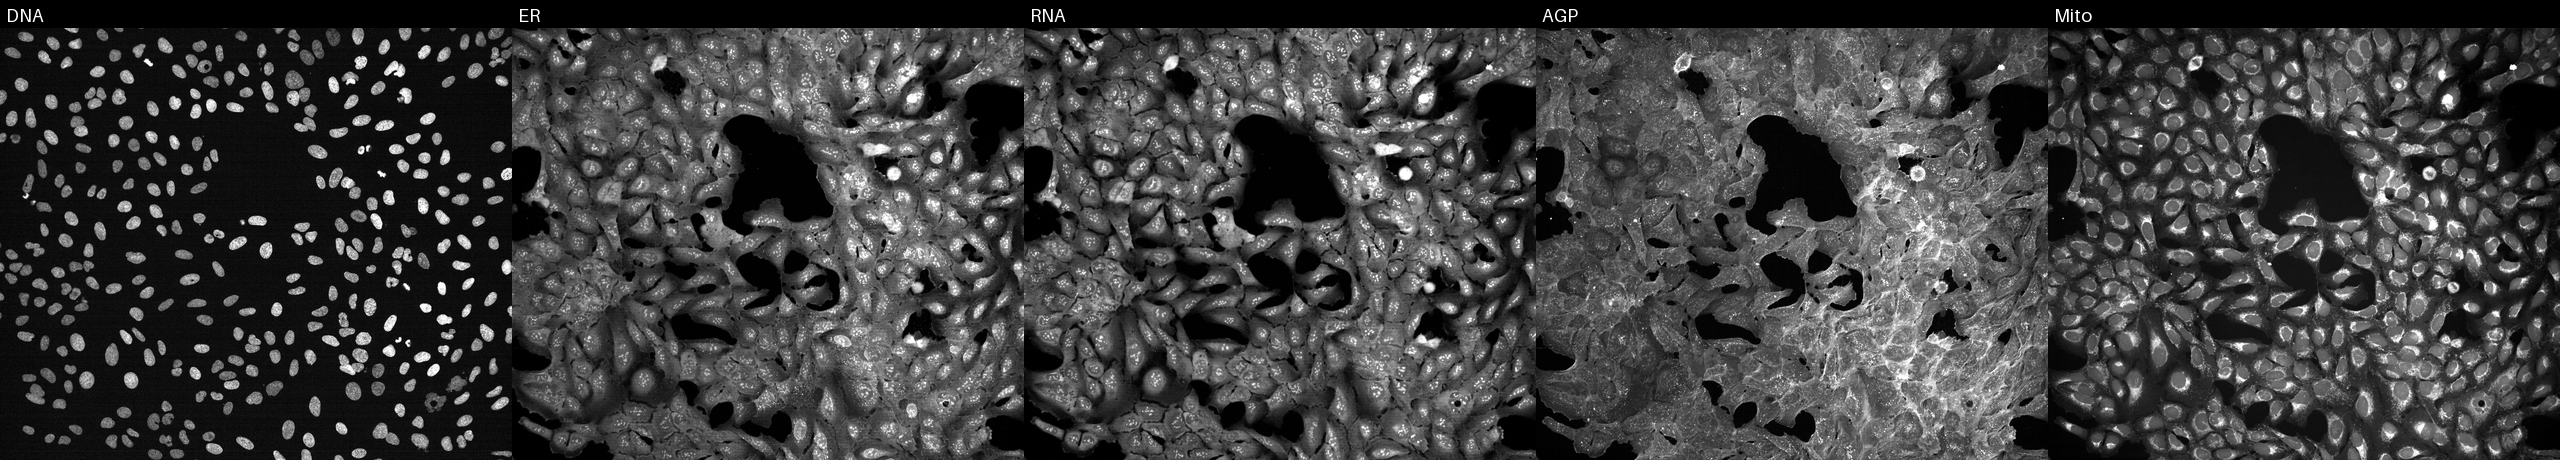
Five-channel Cell Painting image of U2OS cells treated with a small-molecule compound [SMILES: CCOC(=O)C1=C(C)N=C(C)C(C(=O)OC)C1c1cccc(Cl)c1Cl]. Channels (left→right): DNA (nuclei); ER (endoplasmic reticulum); RNA (nucleoli and cytoplasmic RNA); AGP (actin cytoskeleton, Golgi, and plasma membrane); Mito (mitochondria).